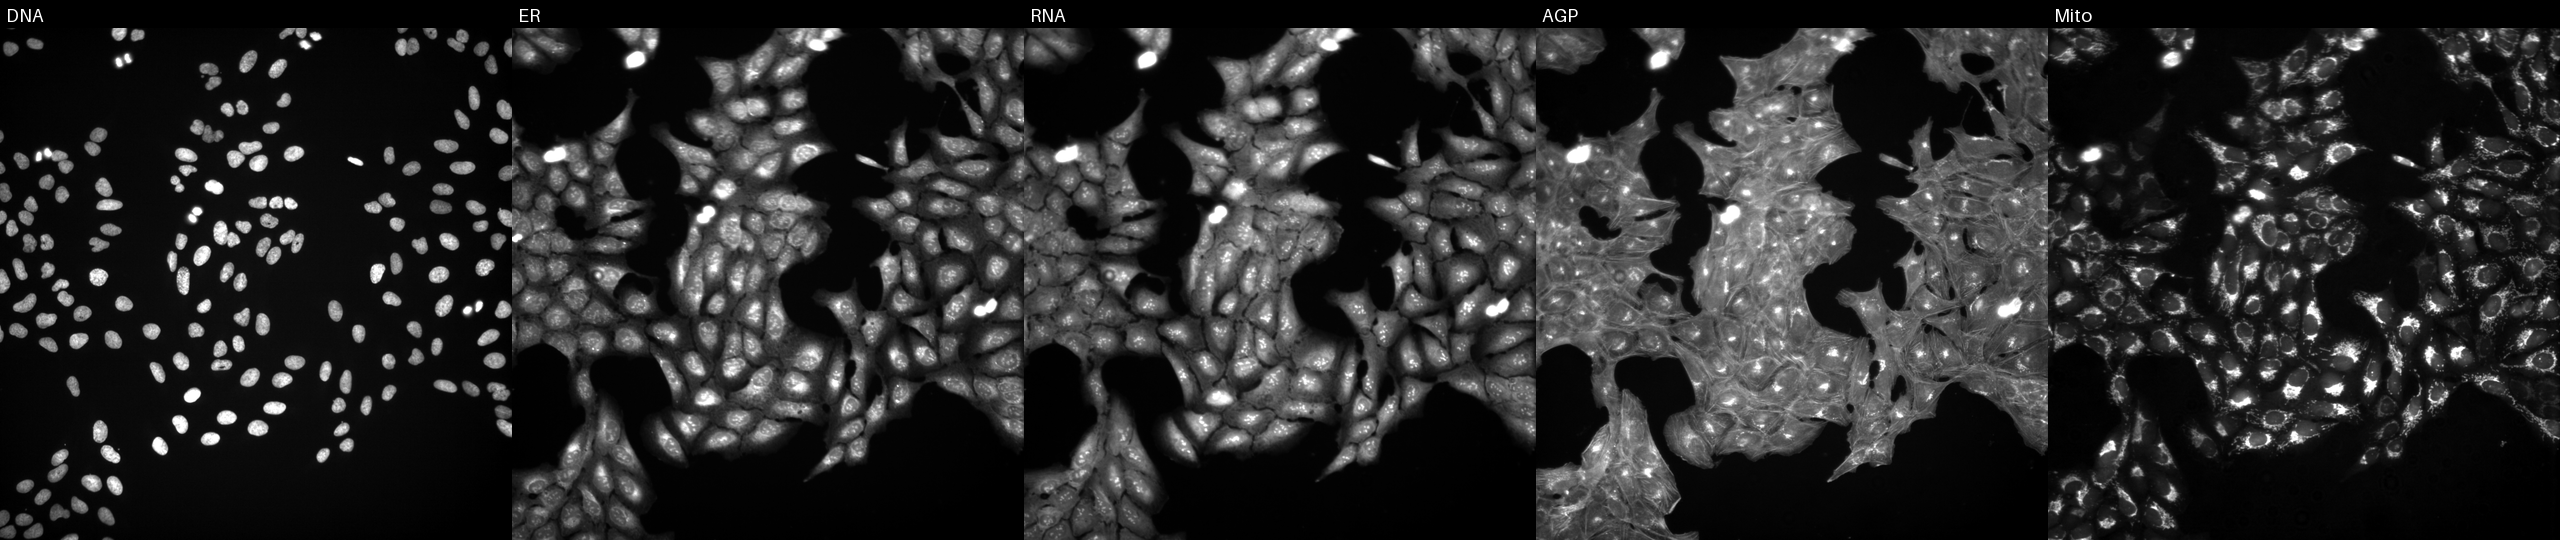
Five-channel Cell Painting image of U2OS cells exposed to a small-molecule compound (InChIKey GCUCIFQCGJIRNT-UHFFFAOYSA-N). Channels (left→right): DNA (nuclei); ER (endoplasmic reticulum); RNA (nucleoli and cytoplasmic RNA); AGP (actin cytoskeleton, Golgi, and plasma membrane); Mito (mitochondria). Source 3, plate JCPQC051, well C07.